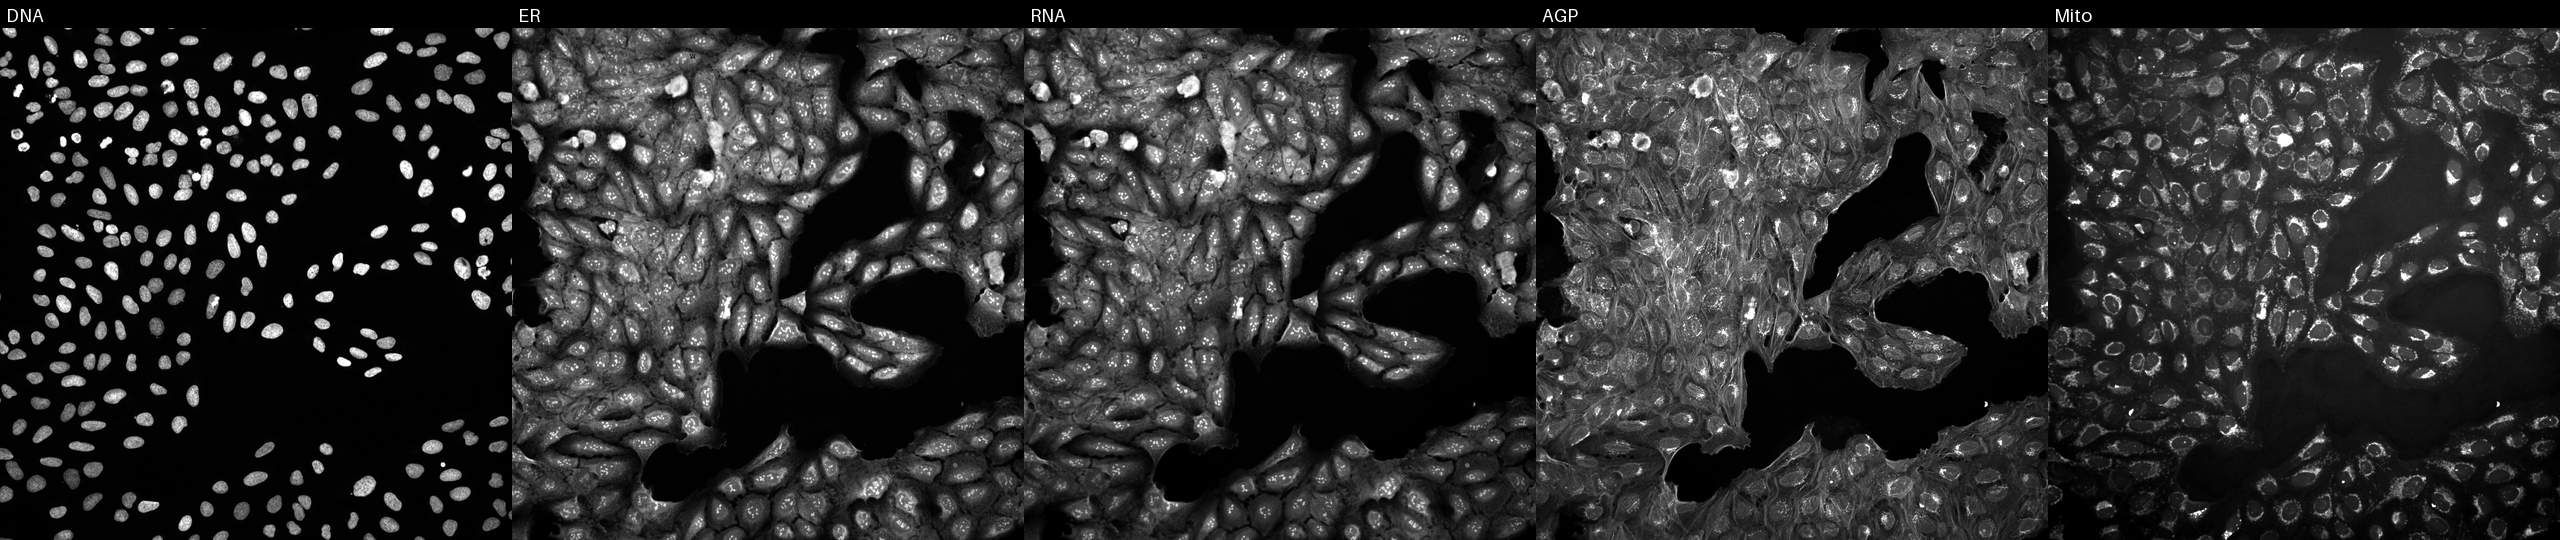
Five-channel Cell Painting image of U2OS cells in an empty control well (no perturbation) (JUMP id JCP2022_999999). Channels (left→right): DNA, ER, RNA, AGP, and Mito.